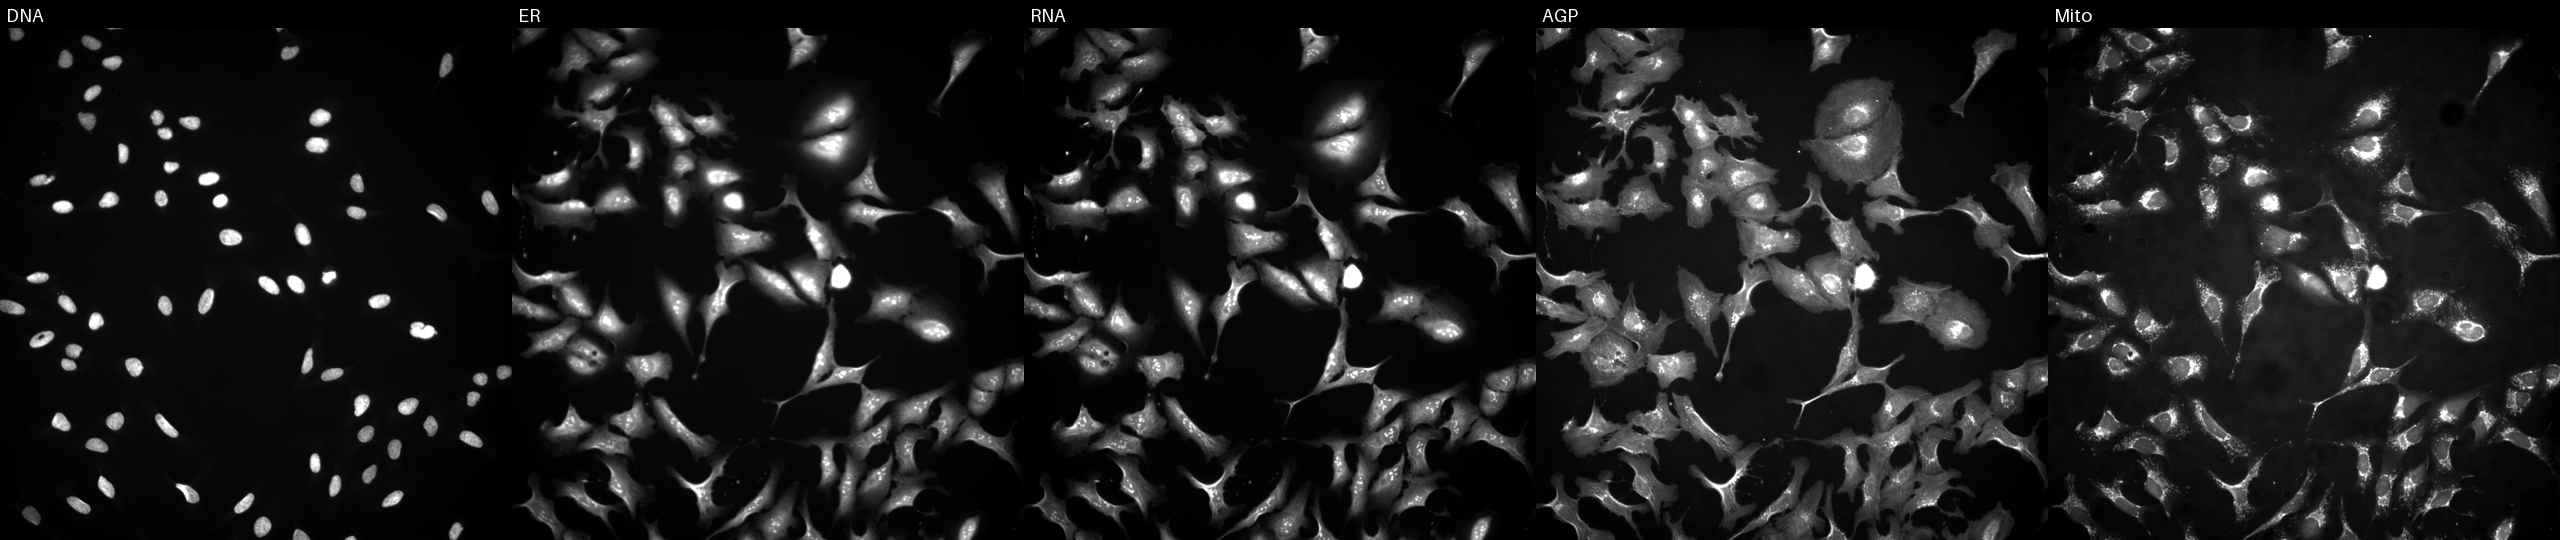
U2OS cells, Cell Painting assay, overexpressing ZNF524 via ORF transduction. The five panels, left to right, show DNA, ER, RNA, AGP, and Mito. Each panel is percentile-stretched 16-bit fluorescence.